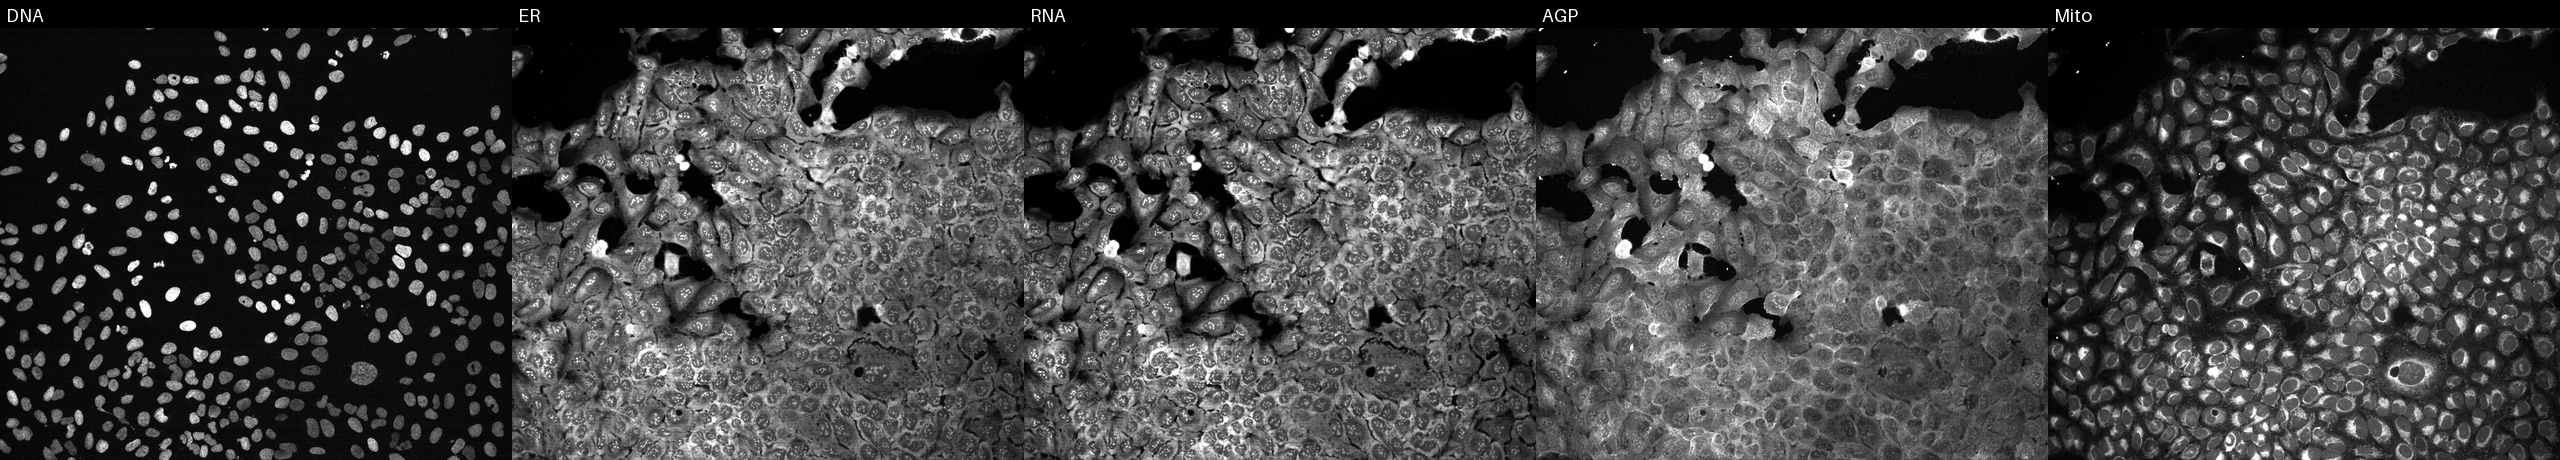
The five panels, left to right, show DNA (nuclei); ER (endoplasmic reticulum); RNA (nucleoli and cytoplasmic RNA); AGP (actin cytoskeleton, Golgi, and plasma membrane); Mito (mitochondria). U2OS osteosarcoma cells following CRISPR knockout of BAG4 (JUMP id JCP2022_800810). Cell Painting assay, JUMP-CP dataset. Source 13, plate CP-CC9-R2-02, well E21.